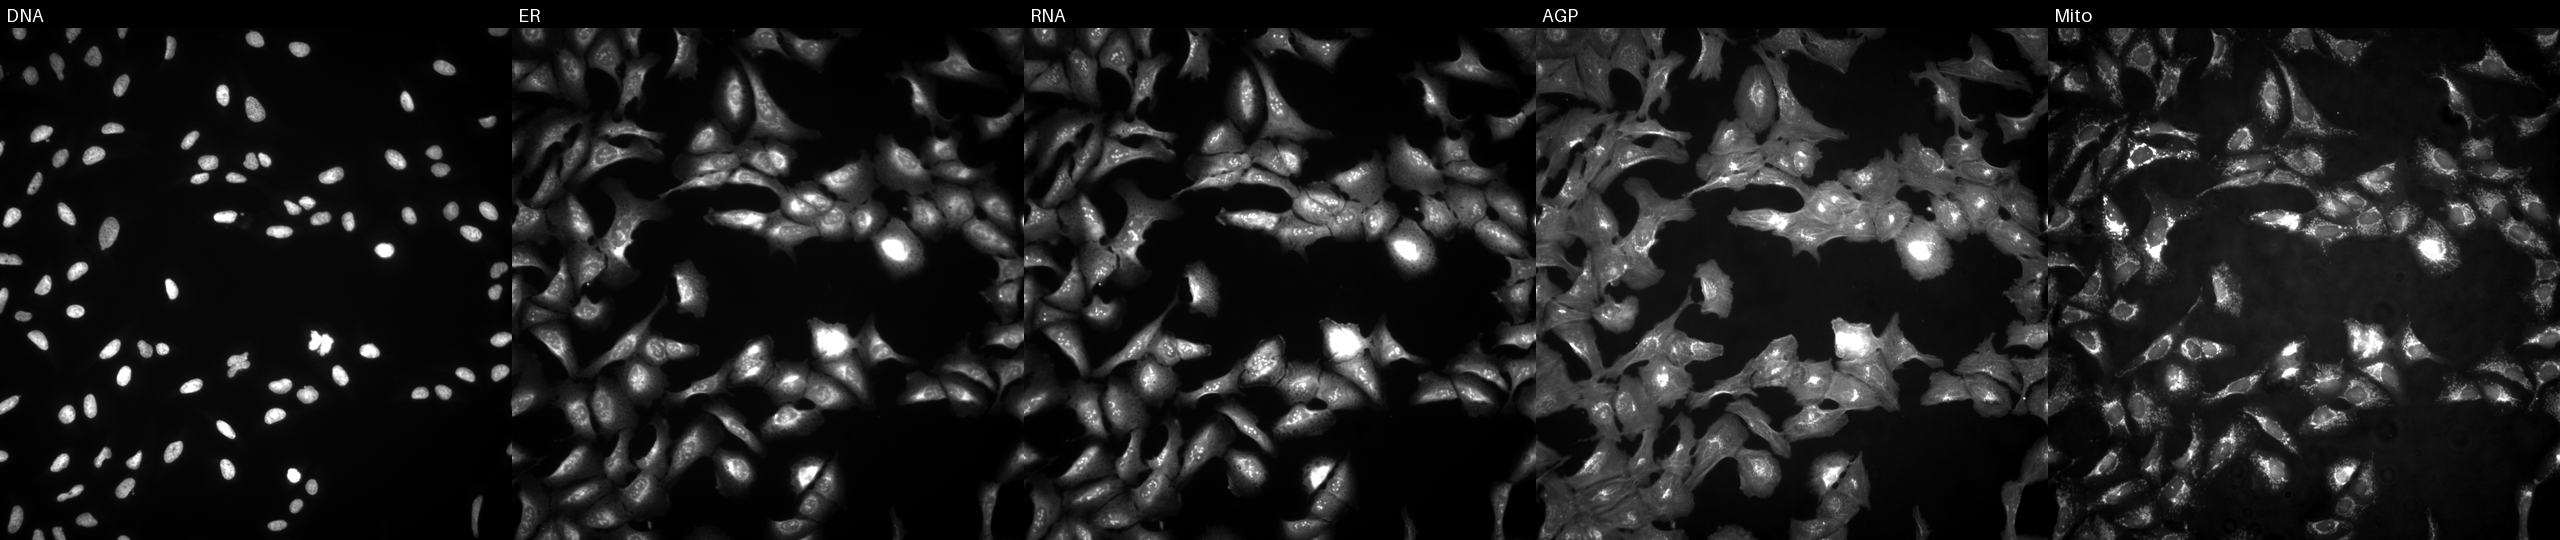
From left to right: DNA, ER, RNA, AGP, and Mito. U2OS osteosarcoma cells with NDUFA7 overexpressed (ORF) (JUMP id JCP2022_900999). Cell Painting assay, JUMP-CP dataset.